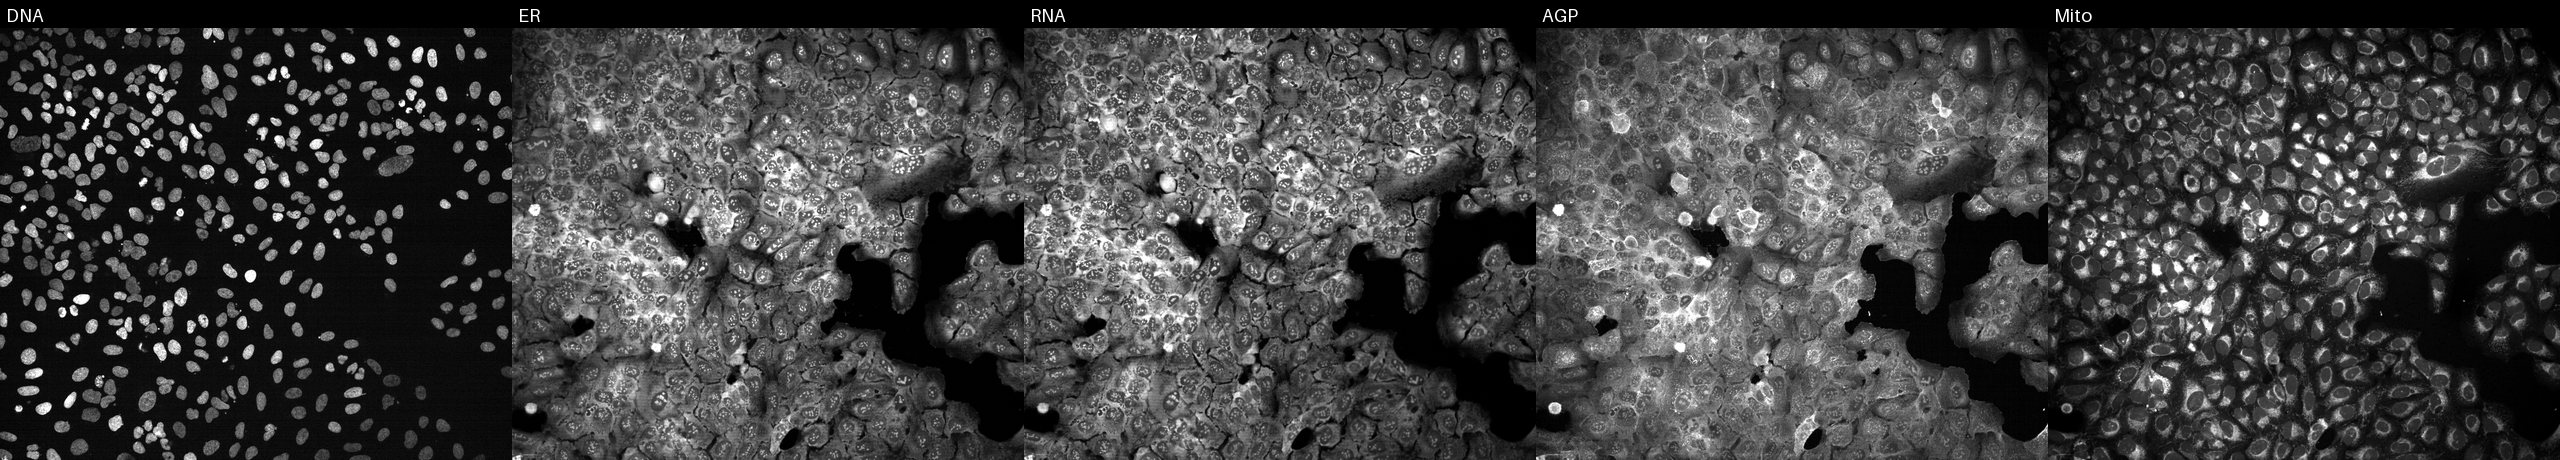
Panels show, left to right, DNA, ER, RNA, AGP, and Mito. U2OS osteosarcoma cells following CRISPR knockout of GUCA1C (JUMP id JCP2022_802975). Cell Painting assay, JUMP-CP dataset.